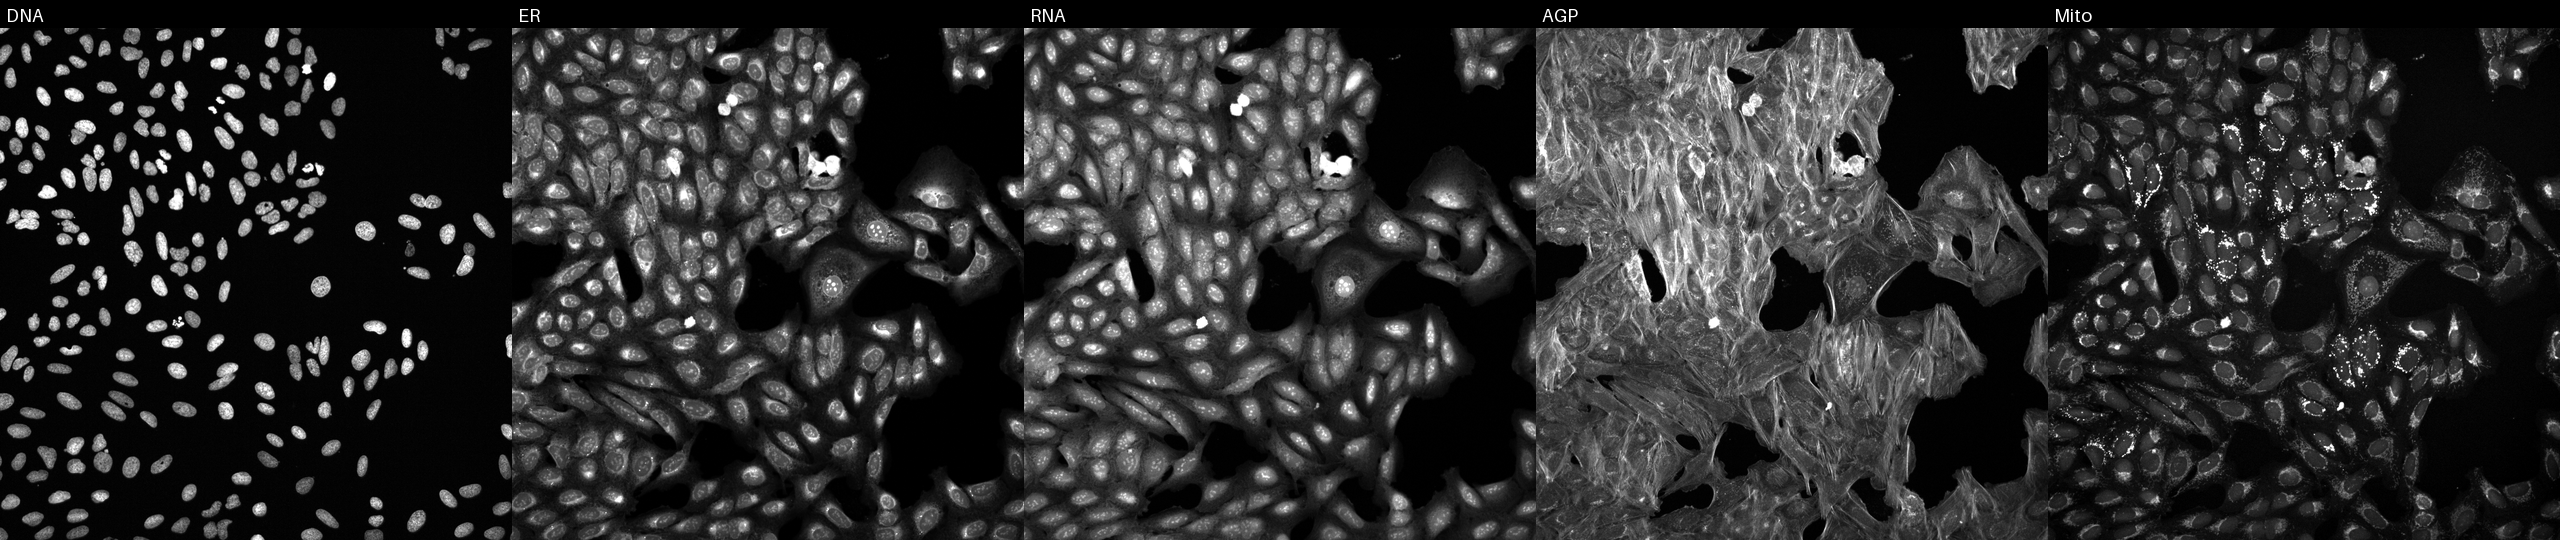
Five-channel Cell Painting image of U2OS cells treated with a small-molecule compound (JUMP id JCP2022_094461). Channels (left→right): DNA (nuclei); ER (endoplasmic reticulum); RNA (nucleoli and cytoplasmic RNA); AGP (actin cytoskeleton, Golgi, and plasma membrane); Mito (mitochondria).